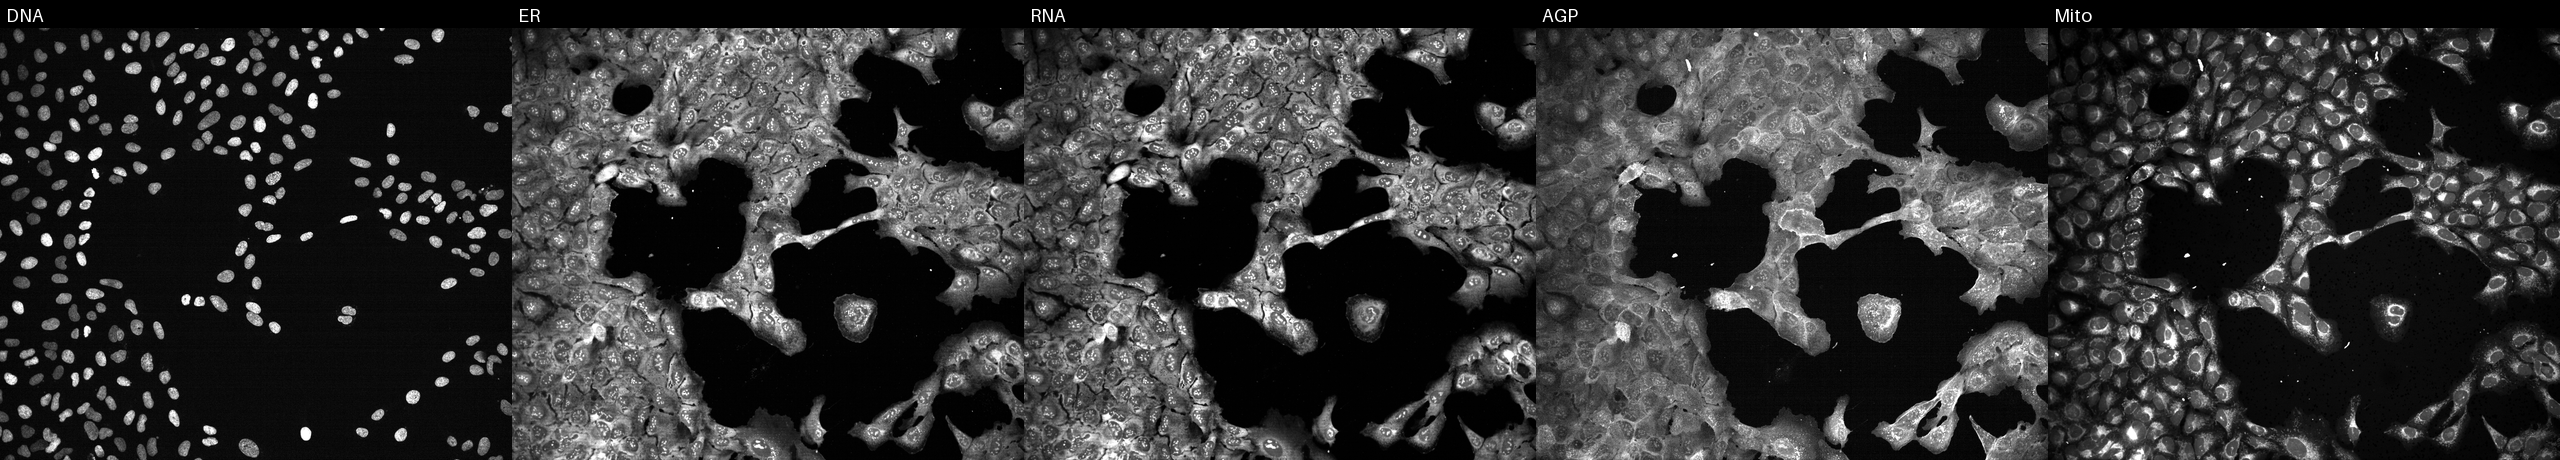
Channels (left→right): DNA, ER, RNA, AGP, and Mito. U2OS osteosarcoma cells CRISPR-edited to disrupt ARFGAP3. Cell Painting assay, JUMP-CP dataset. Source 13, plate CP-CC9-R2-01, well J20.